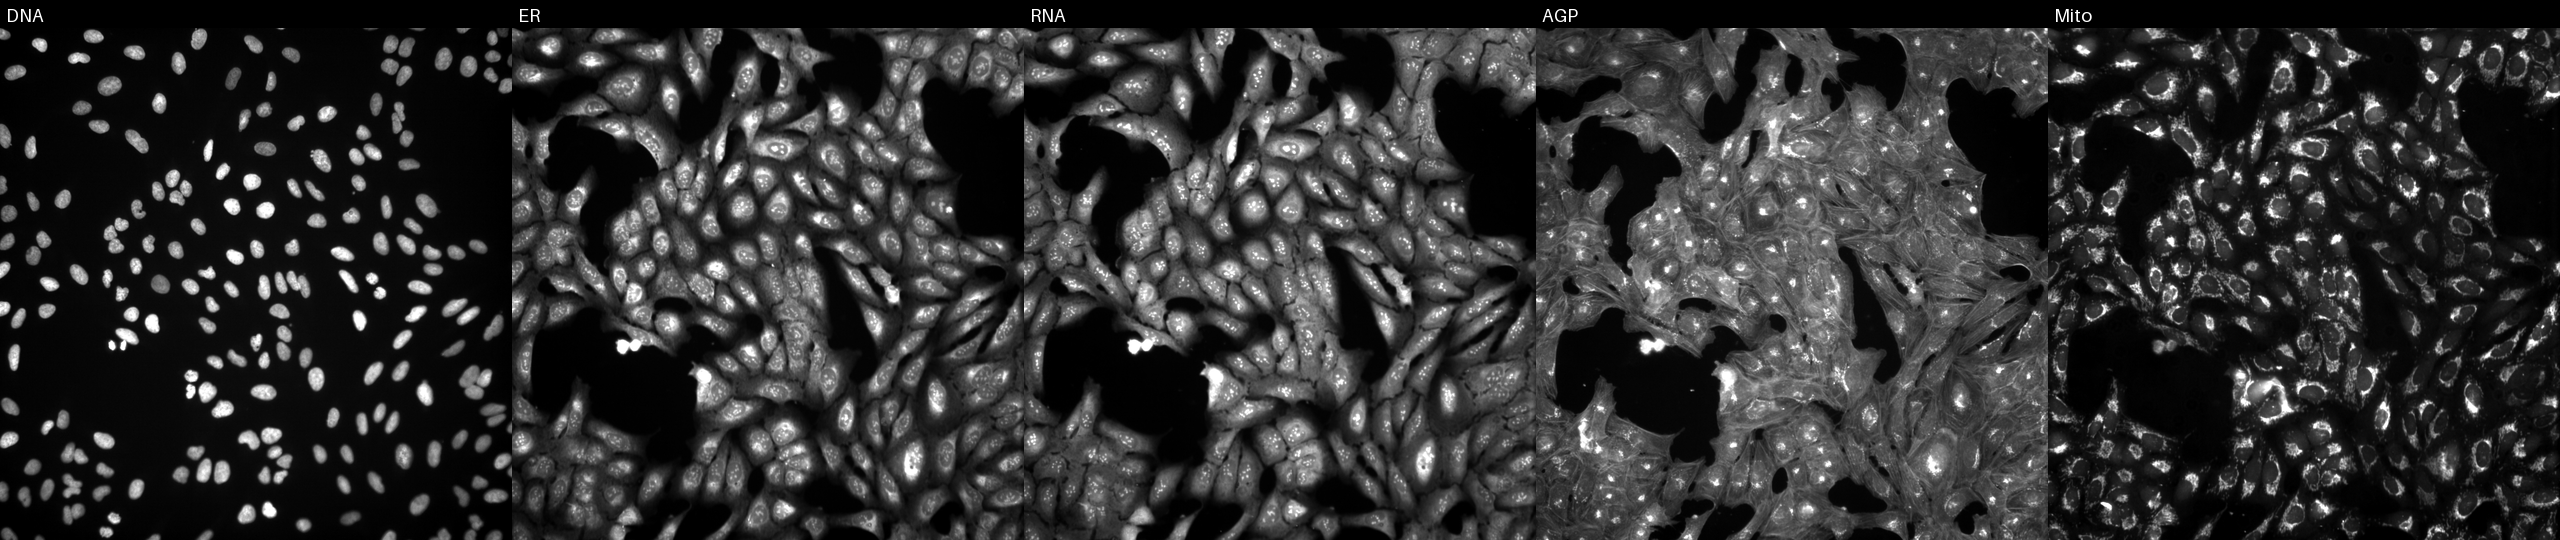
U2OS cells, Cell Painting assay, exposed to a small-molecule compound [SMILES: O=C(NCc1cccnc1)c1c2ccccc2c(O)n1Cc1ccccc1] (JUMP id JCP2022_089410). Panels show, left to right, DNA, ER, RNA, AGP, and Mito. Each panel is percentile-stretched 16-bit fluorescence.